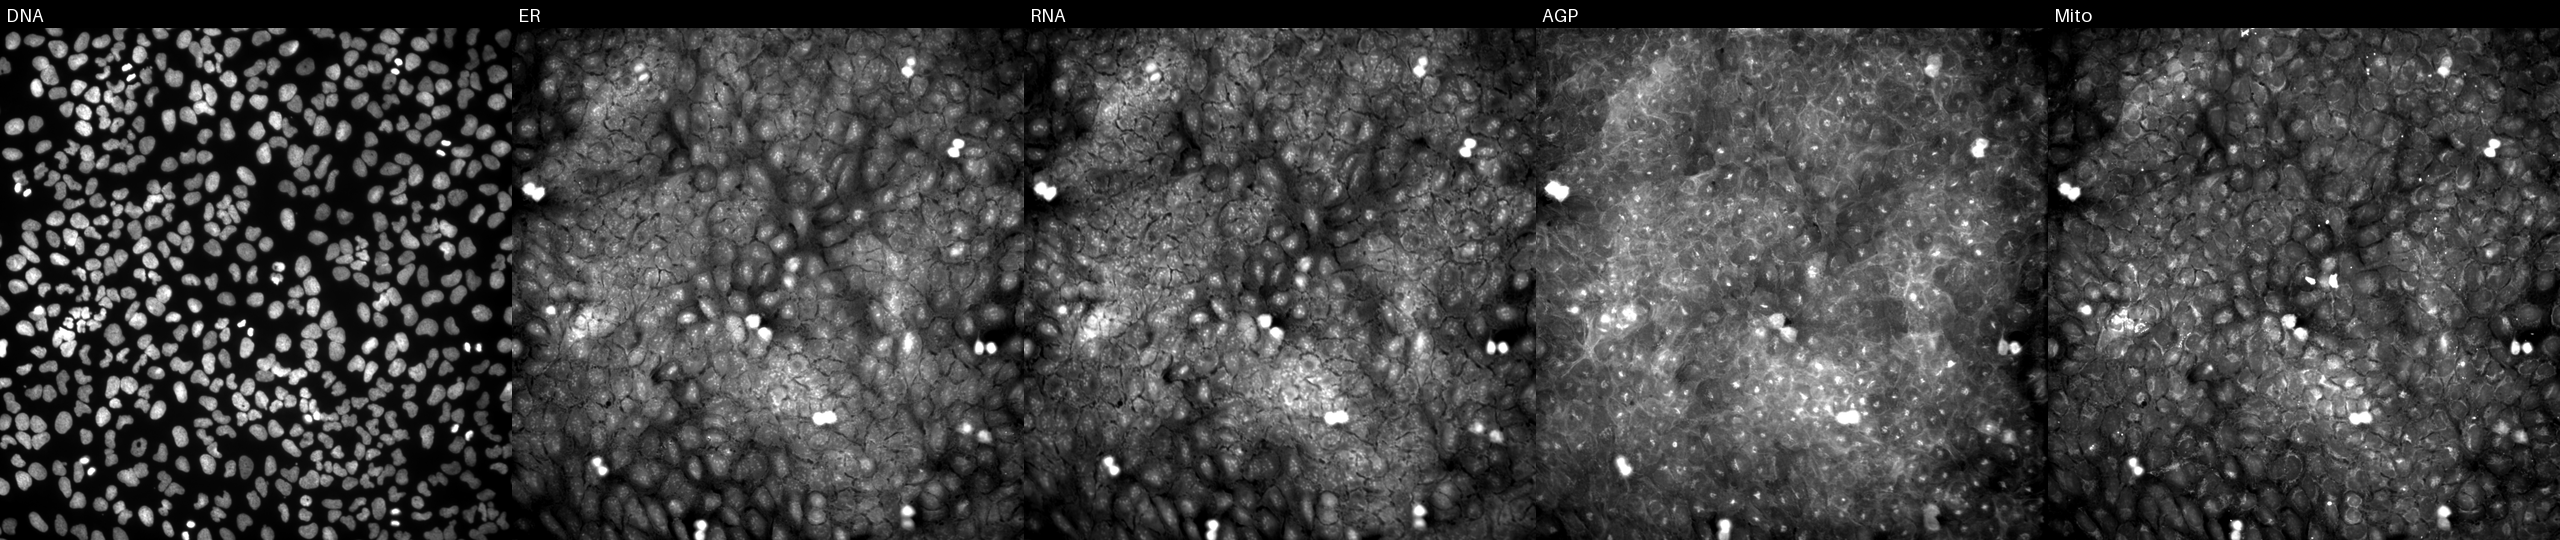
Five-channel Cell Painting image of U2OS cells perturbed with a small-molecule compound (InChIKey ZJWYVTVSSGLRAJ-UHFFFAOYSA-N) (JUMP id JCP2022_113794). The five panels, left to right, show DNA, ER, RNA, AGP, and Mito.